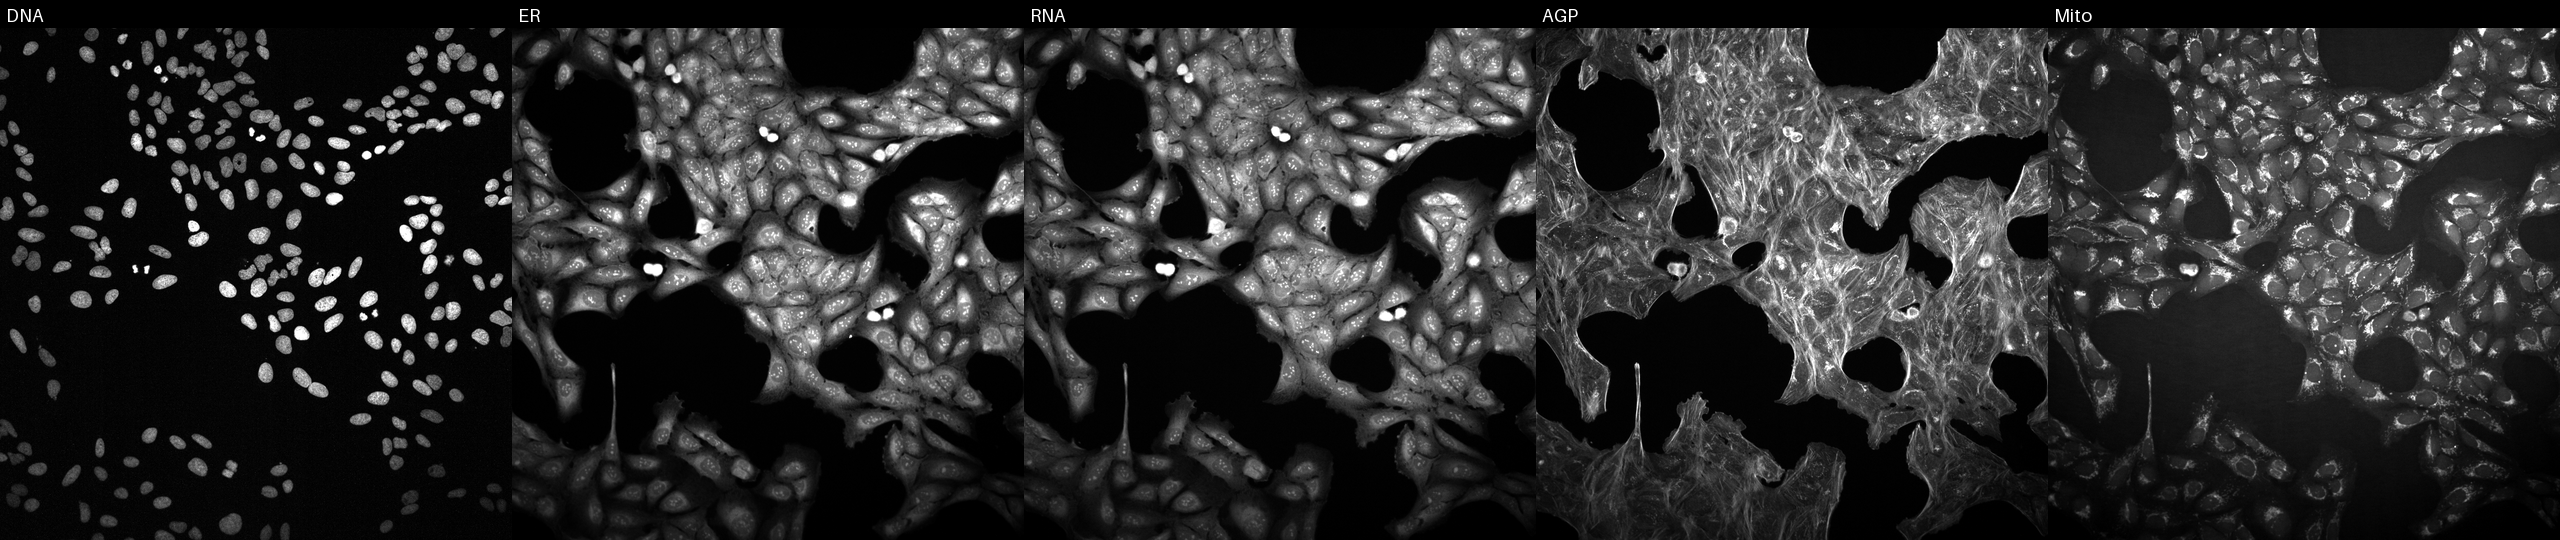
JUMP Cell Painting — COMPOUND plate. U2OS cells exposed to a small-molecule compound. Channels (left→right): Hoechst 33342, concanavalin A, SYTO 14, phalloidin and WGA, MitoTracker.